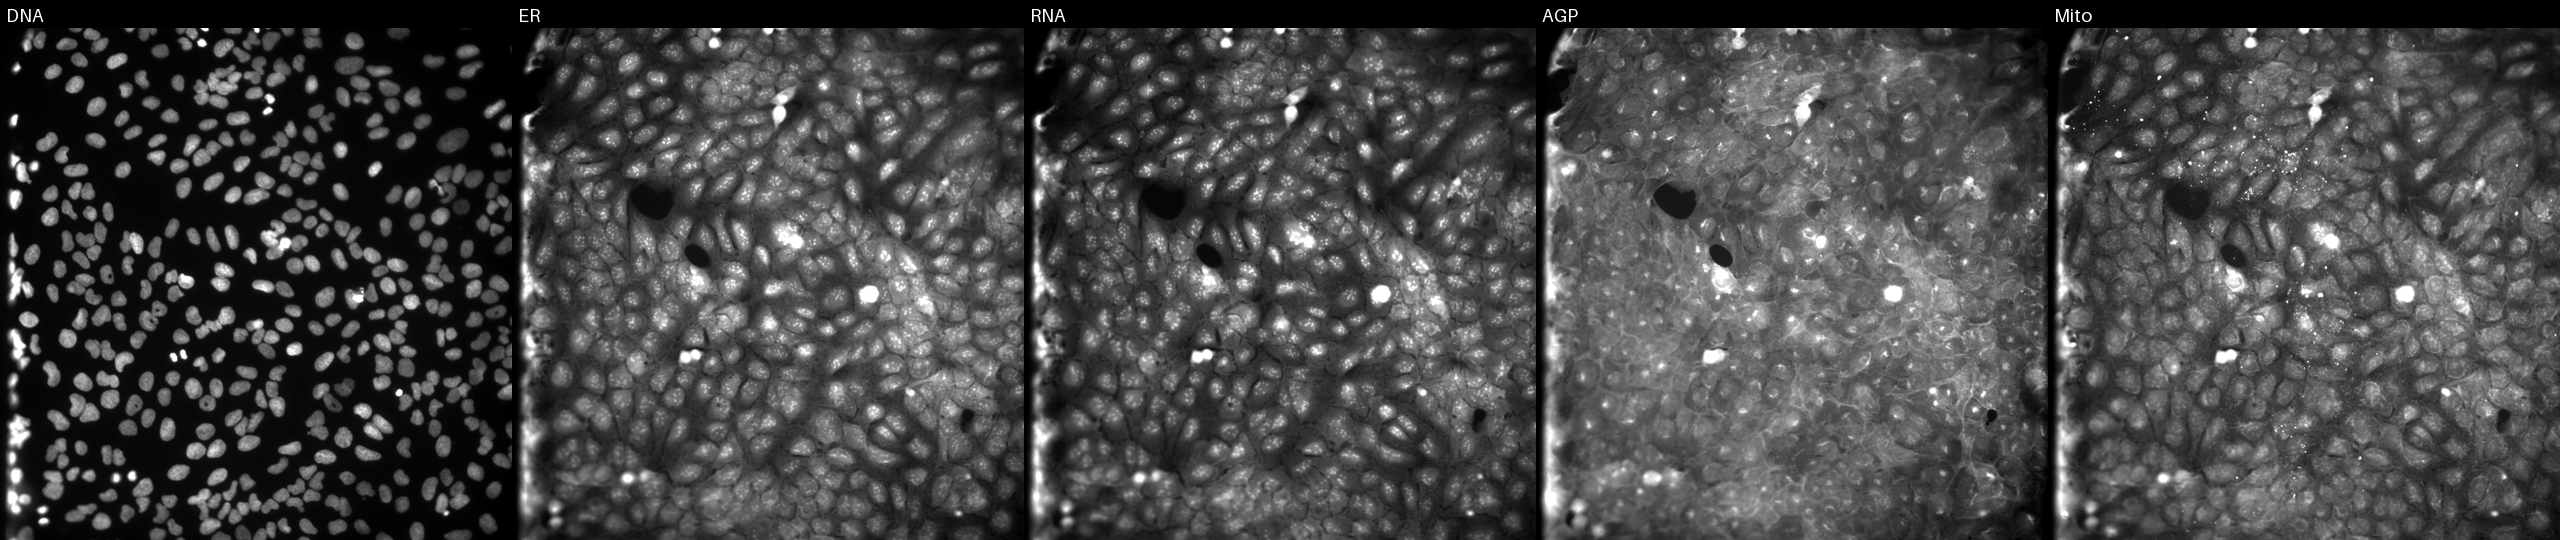
This image strip shows the five Cell Painting channels for a single field of U2OS cells exposed to DMSO alone as a negative control. Channels (left→right): DNA, ER, RNA, AGP, and Mito. Source 9, plate GR00003382, well AA02.